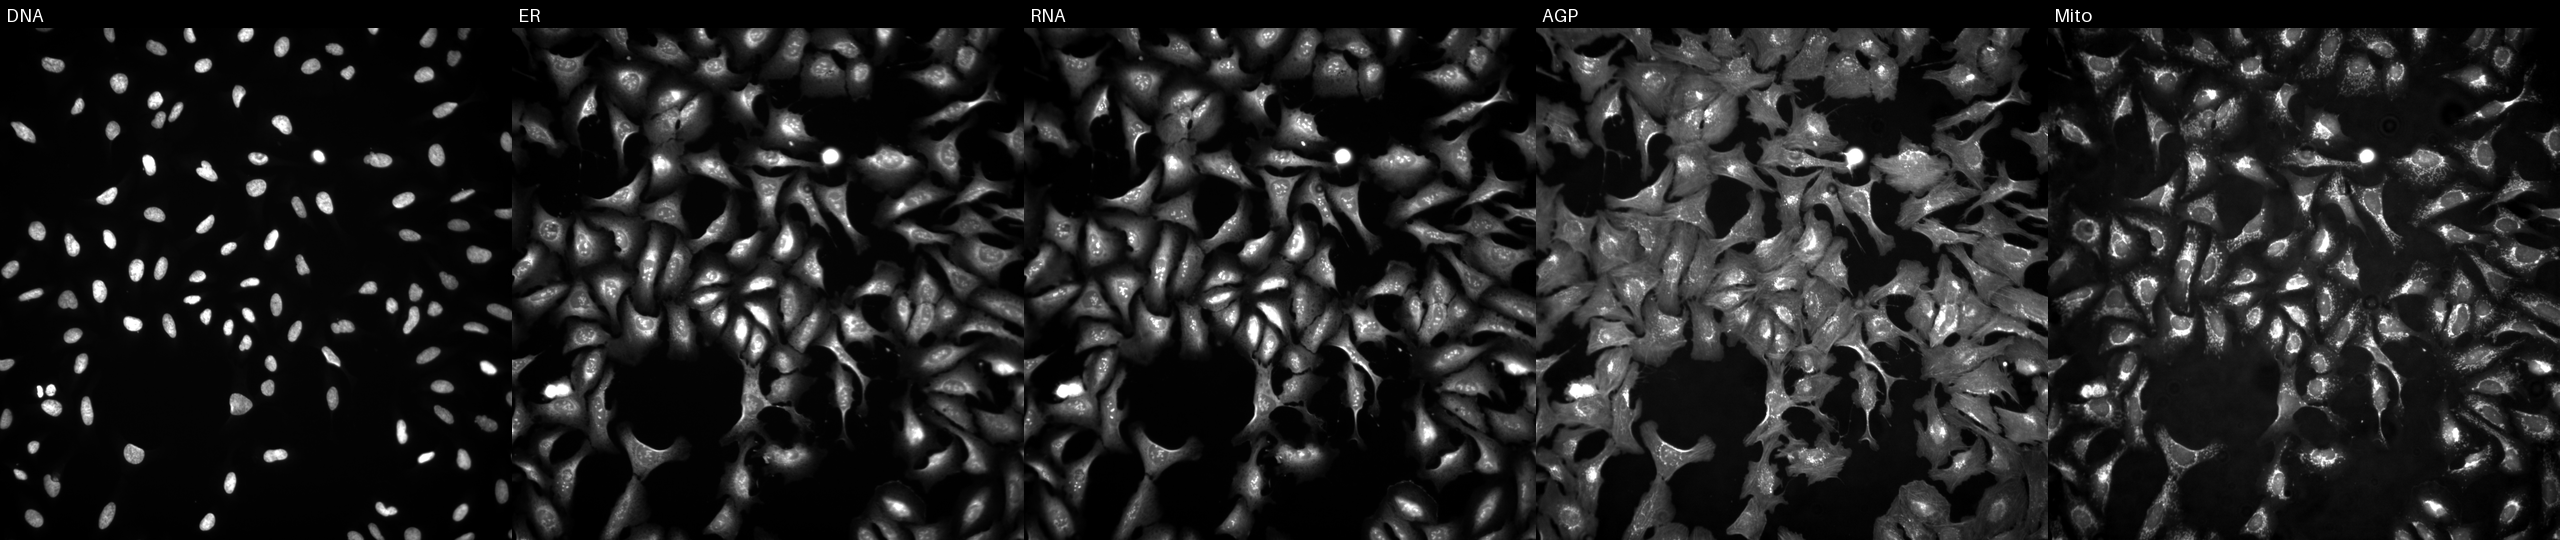
U2OS cells, Cell Painting assay, with MAST1 overexpressed (ORF). The five panels, left to right, show Hoechst 33342, concanavalin A, SYTO 14, phalloidin and WGA, MitoTracker. Each panel is percentile-stretched 16-bit fluorescence. Source 4, plate BR00123945, well H22.